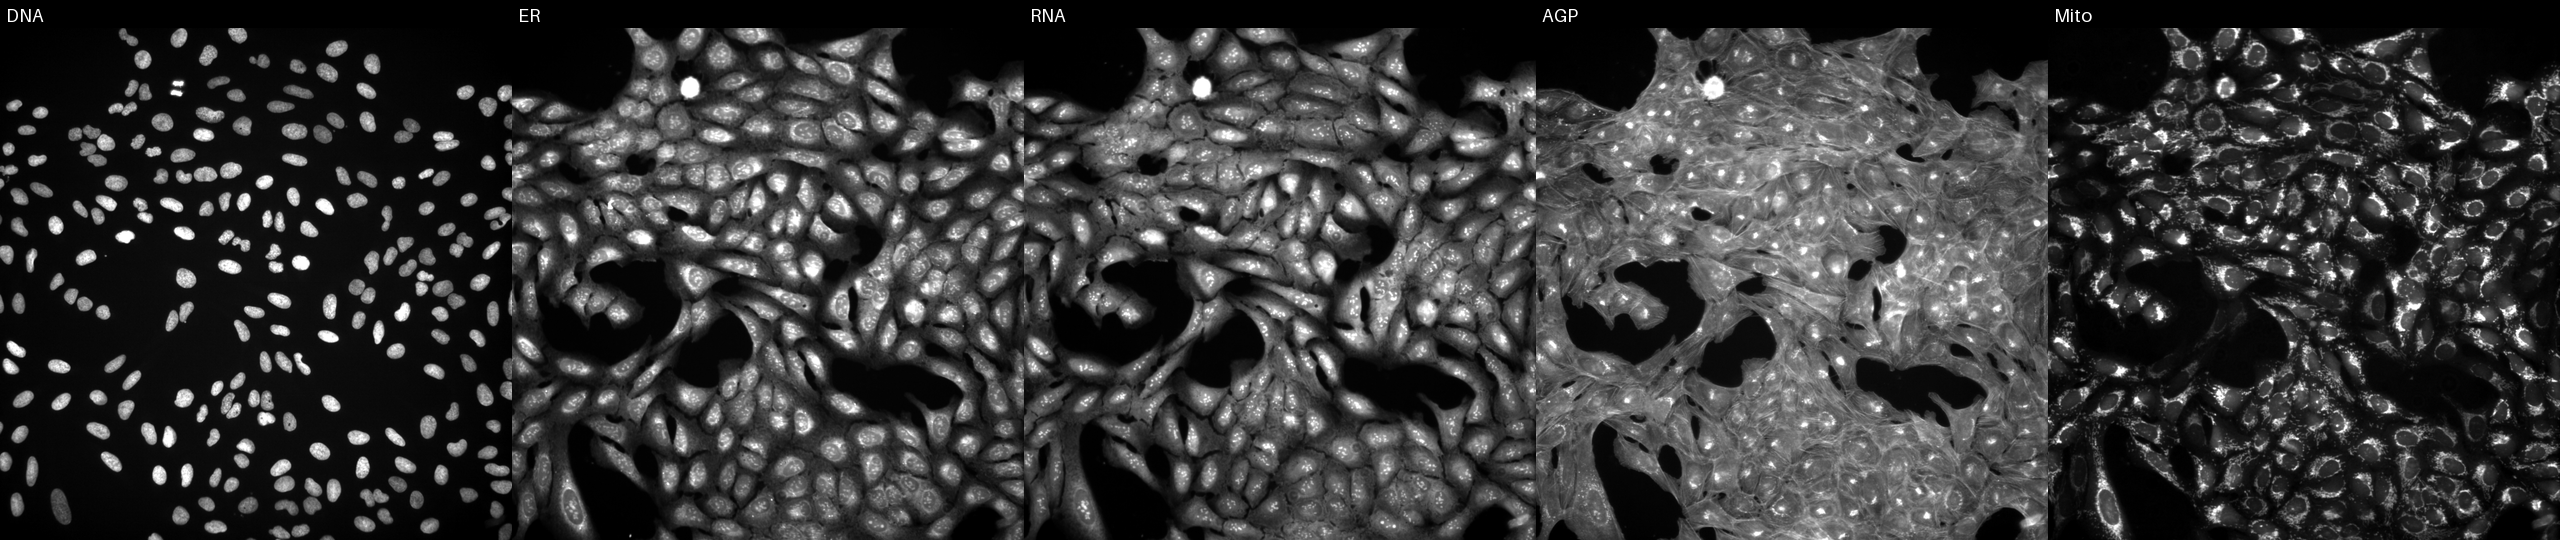
This image strip shows the five Cell Painting channels for a single field of U2OS cells treated with DMSO vehicle only (negative control). Panels show, left to right, DNA, ER, RNA, AGP, and Mito.